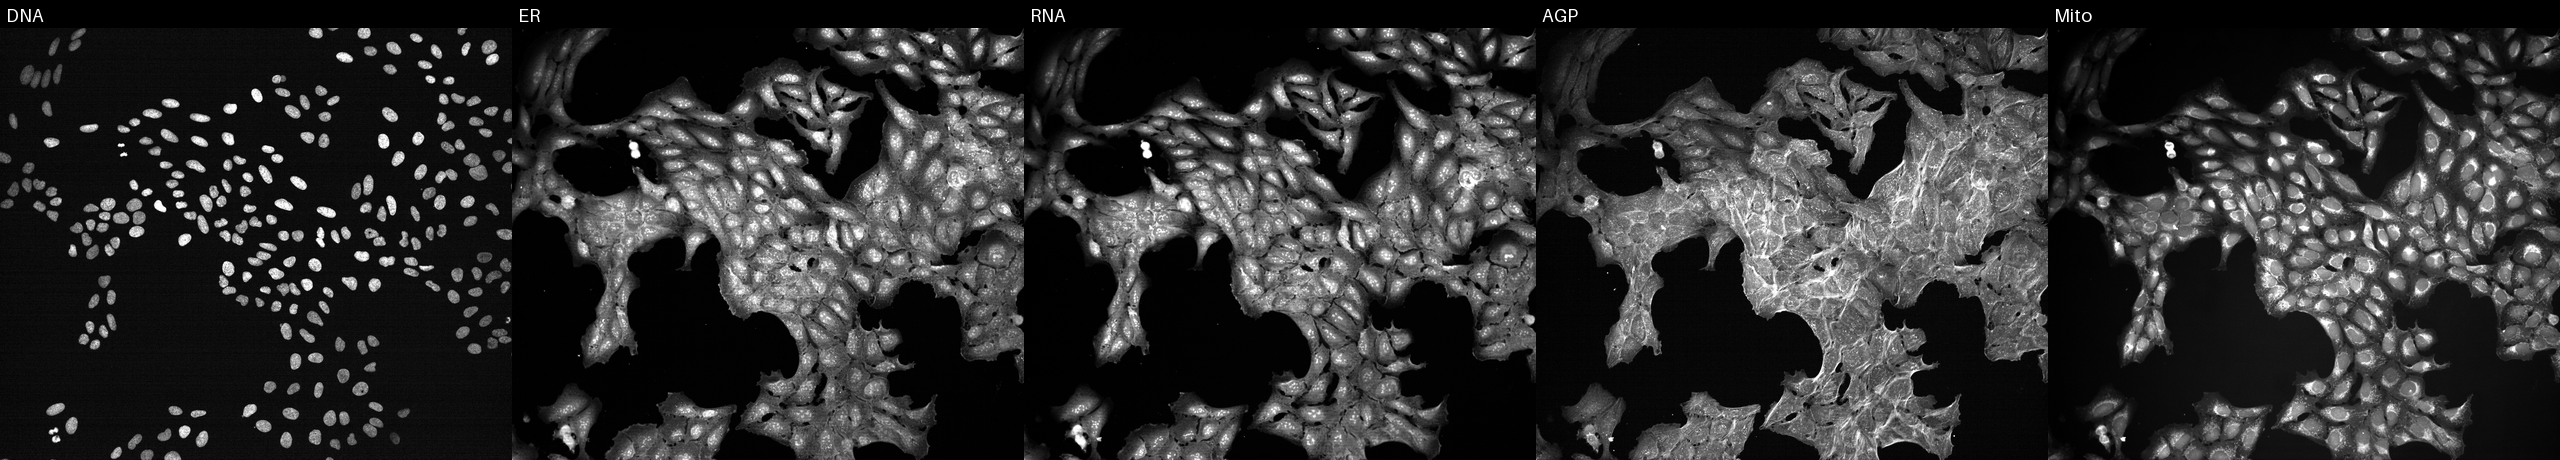
Panels show, left to right, DNA (nuclei); ER (endoplasmic reticulum); RNA (nucleoli and cytoplasmic RNA); AGP (actin cytoskeleton, Golgi, and plasma membrane); Mito (mitochondria). U2OS osteosarcoma cells perturbed with a small-molecule compound (InChIKey UQNAFPHGVPVTAL-UHFFFAOYSA-N) (JUMP id JCP2022_090884). Cell Painting assay, JUMP-CP dataset. Source 7, plate CP3-SC1-25, well N23.